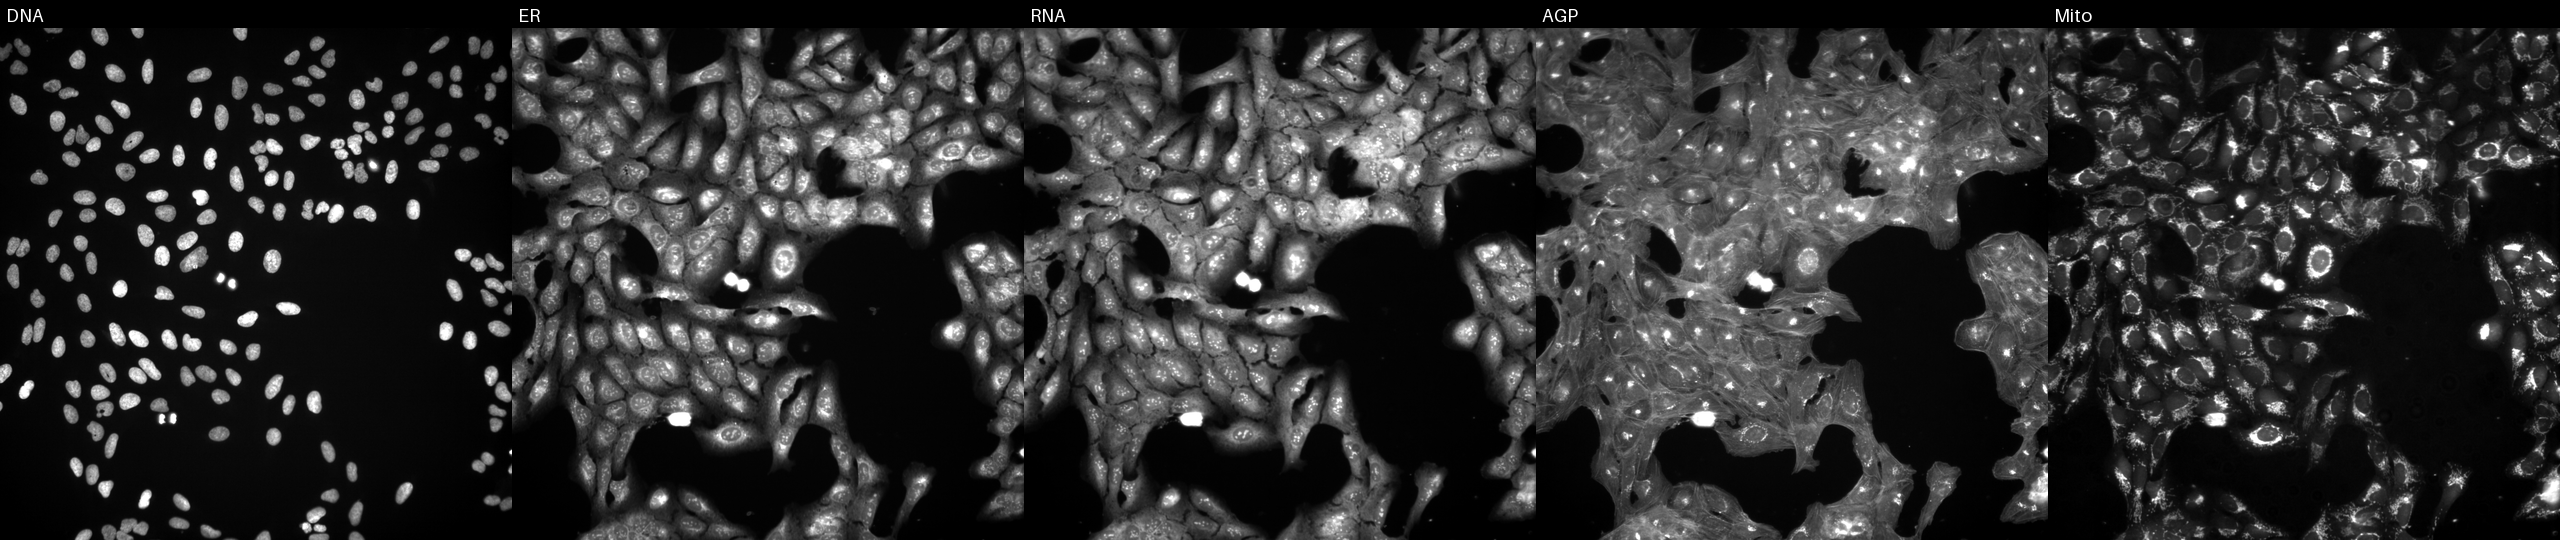
From left to right: Hoechst 33342, concanavalin A, SYTO 14, phalloidin and WGA, MitoTracker. U2OS osteosarcoma cells exposed to a small-molecule compound (InChIKey PEFNYDADEQZYQG-UHFFFAOYSA-N) (JUMP id JCP2022_068022). Cell Painting assay, JUMP-CP dataset. Source 3, plate BR5867a3, well F10.